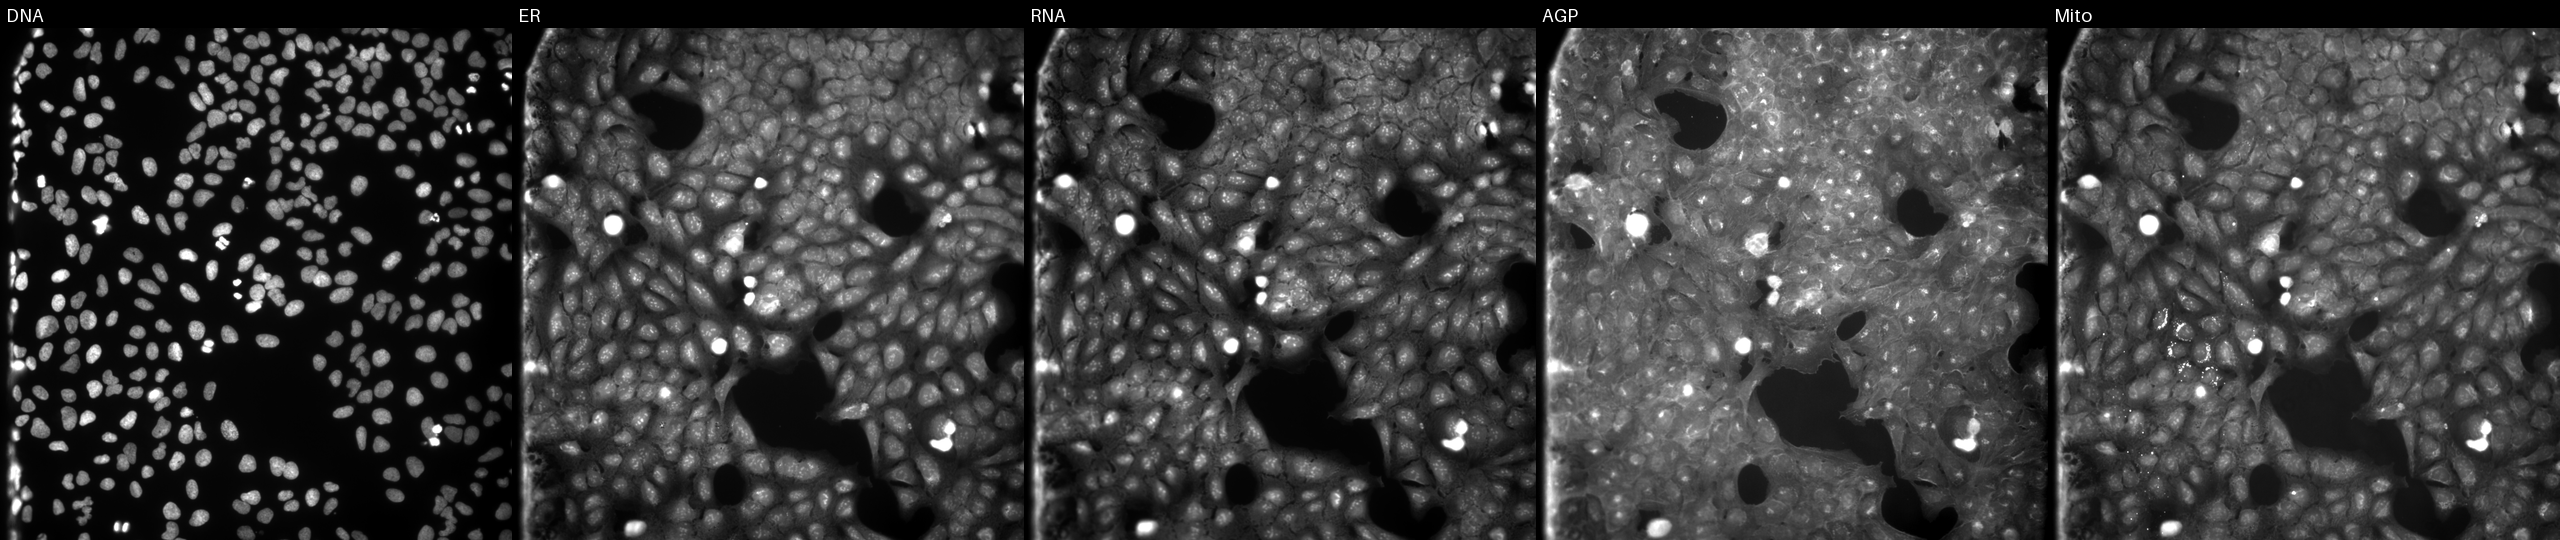
U2OS cells, Cell Painting assay, treated with a small-molecule compound (JUMP id JCP2022_093330). The five panels, left to right, show DNA, ER, RNA, AGP, and Mito. Each panel is percentile-stretched 16-bit fluorescence.